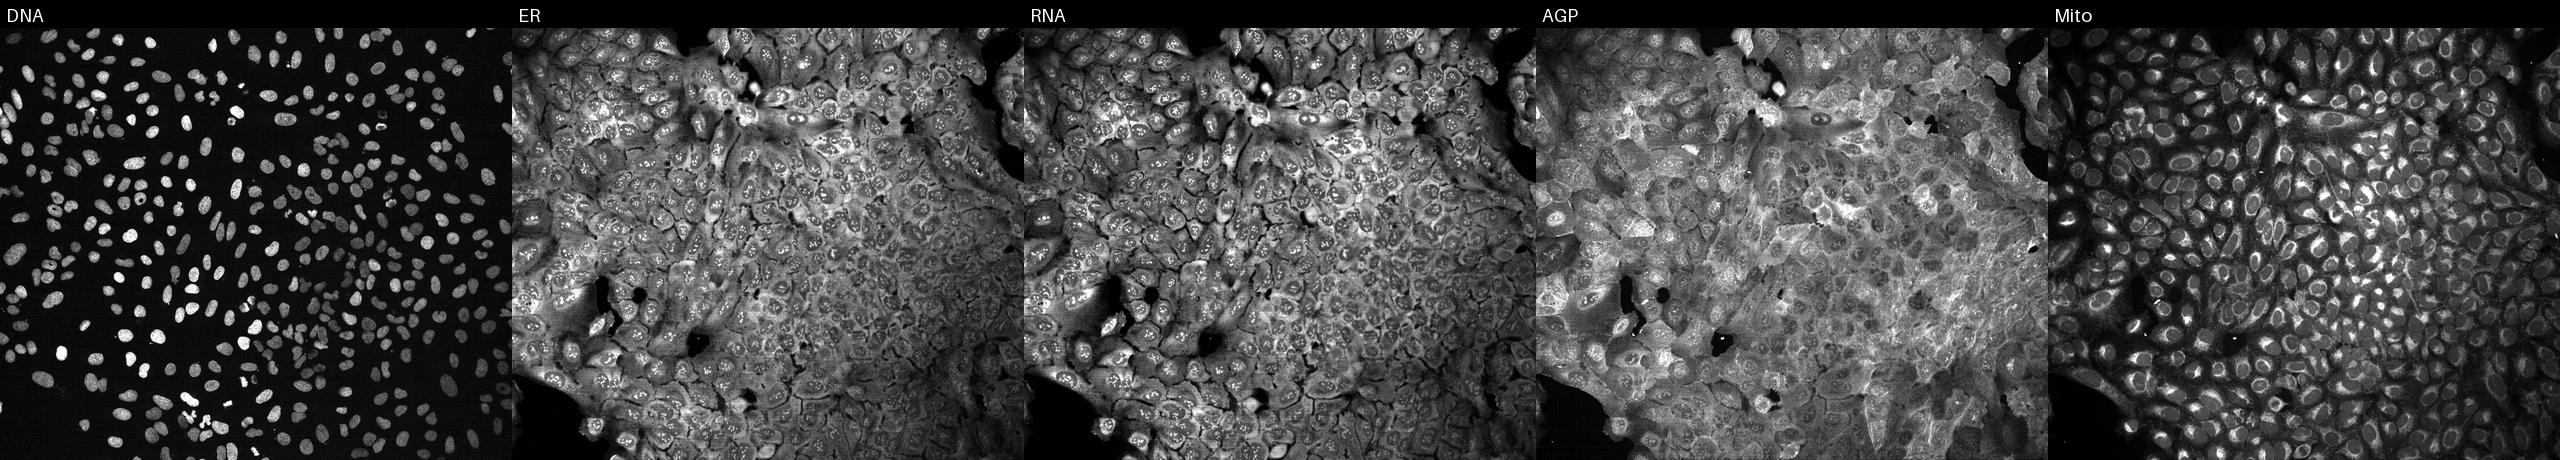
High-content fluorescence microscopy (Cell Painting). Cell line: U2OS. Perturbation: with CHST13 knocked out by CRISPR (JUMP id JCP2022_801330). Panels show, left to right, DNA (nuclei); ER (endoplasmic reticulum); RNA (nucleoli and cytoplasmic RNA); AGP (actin cytoskeleton, Golgi, and plasma membrane); Mito (mitochondria).